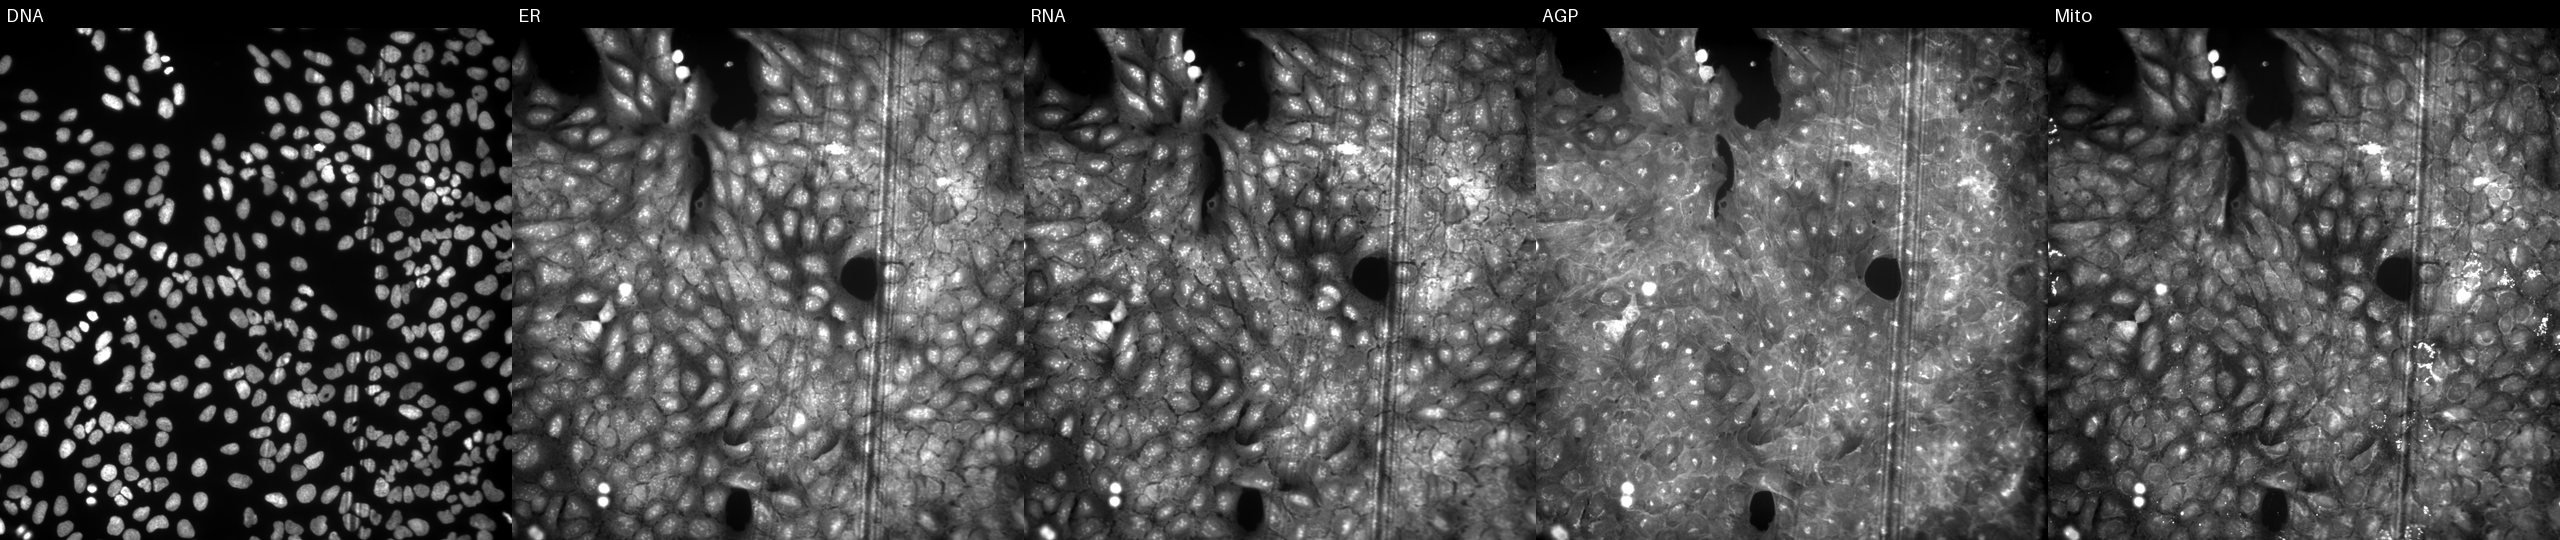
JUMP Cell Painting — COMPOUND plate. U2OS cells exposed to a small-molecule compound (JUMP id JCP2022_100202). Channels (left→right): Hoechst 33342, concanavalin A, SYTO 14, phalloidin and WGA, MitoTracker.